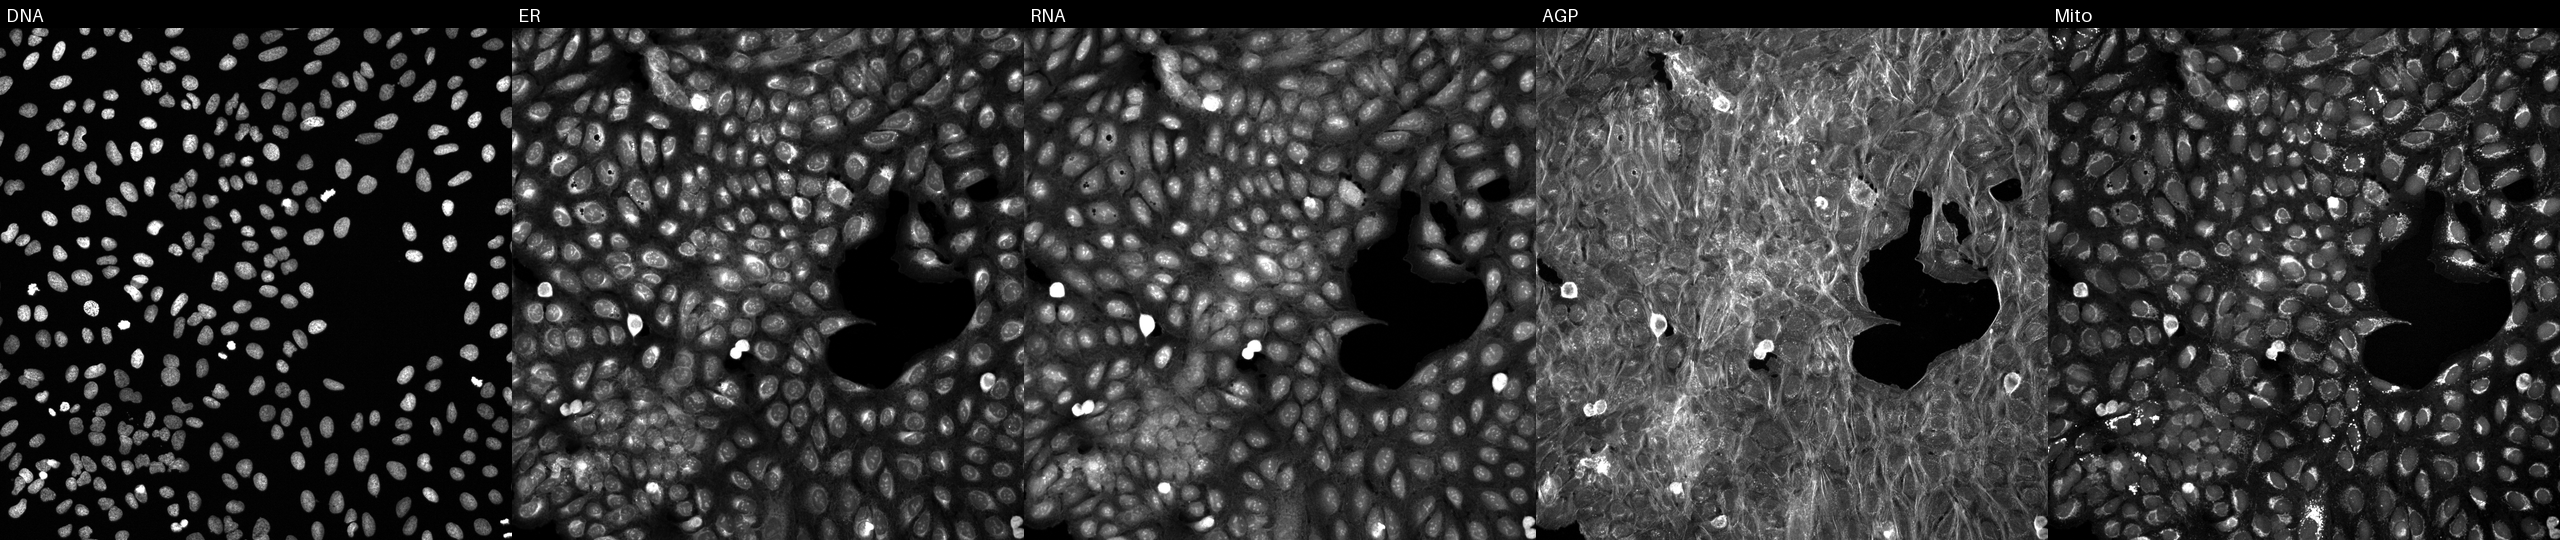
JUMP Cell Painting — TARGET2 plate. U2OS cells perturbed with a small-molecule compound (InChIKey PFHDWRIVDDIFRP-UHFFFAOYSA-N). The five panels, left to right, show DNA, ER, RNA, AGP, and Mito.